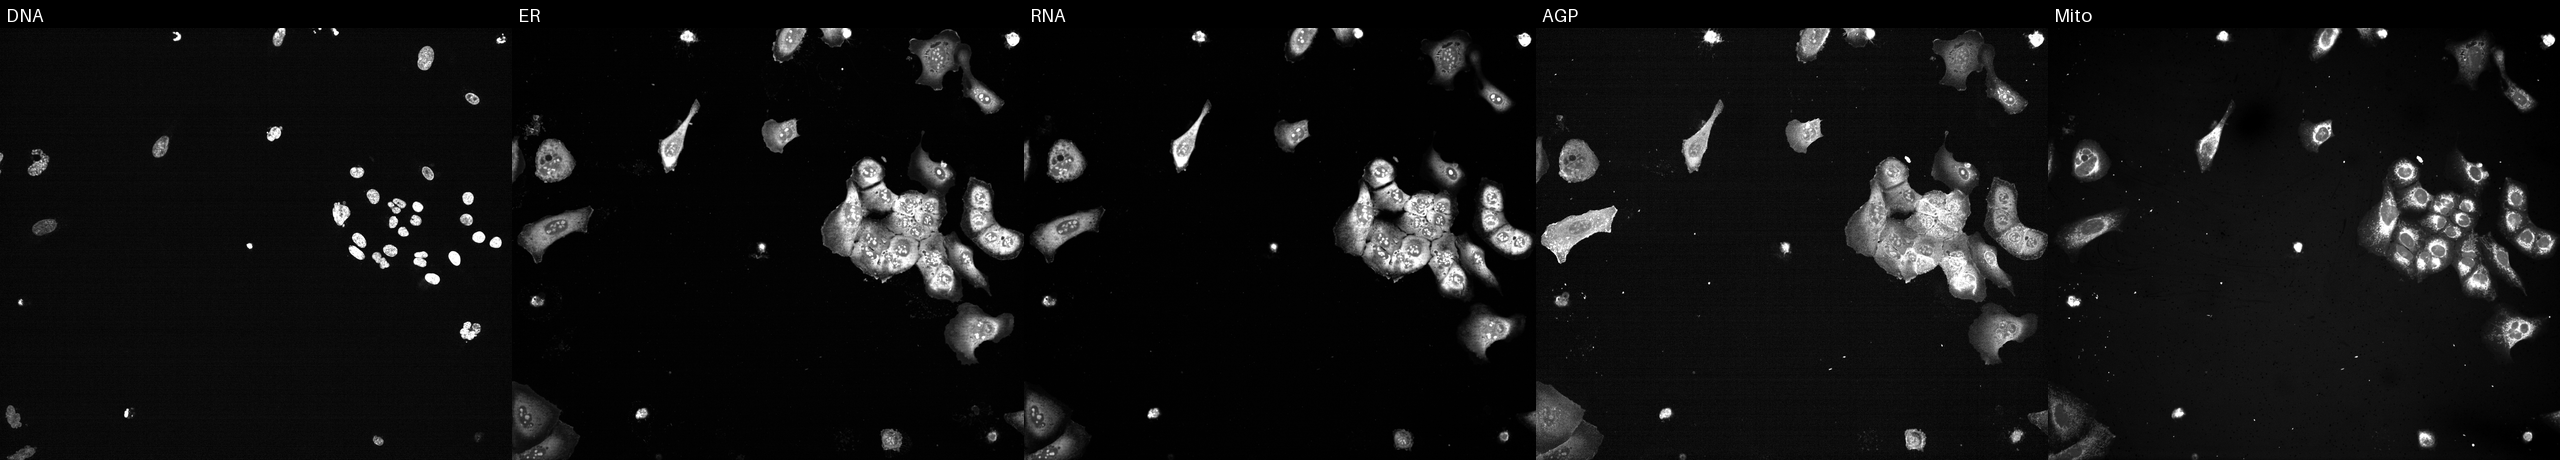
The five panels, left to right, show Hoechst 33342, concanavalin A, SYTO 14, phalloidin and WGA, MitoTracker. U2OS osteosarcoma cells with PLK1 knocked out by CRISPR (positive control). Cell Painting assay, JUMP-CP dataset.